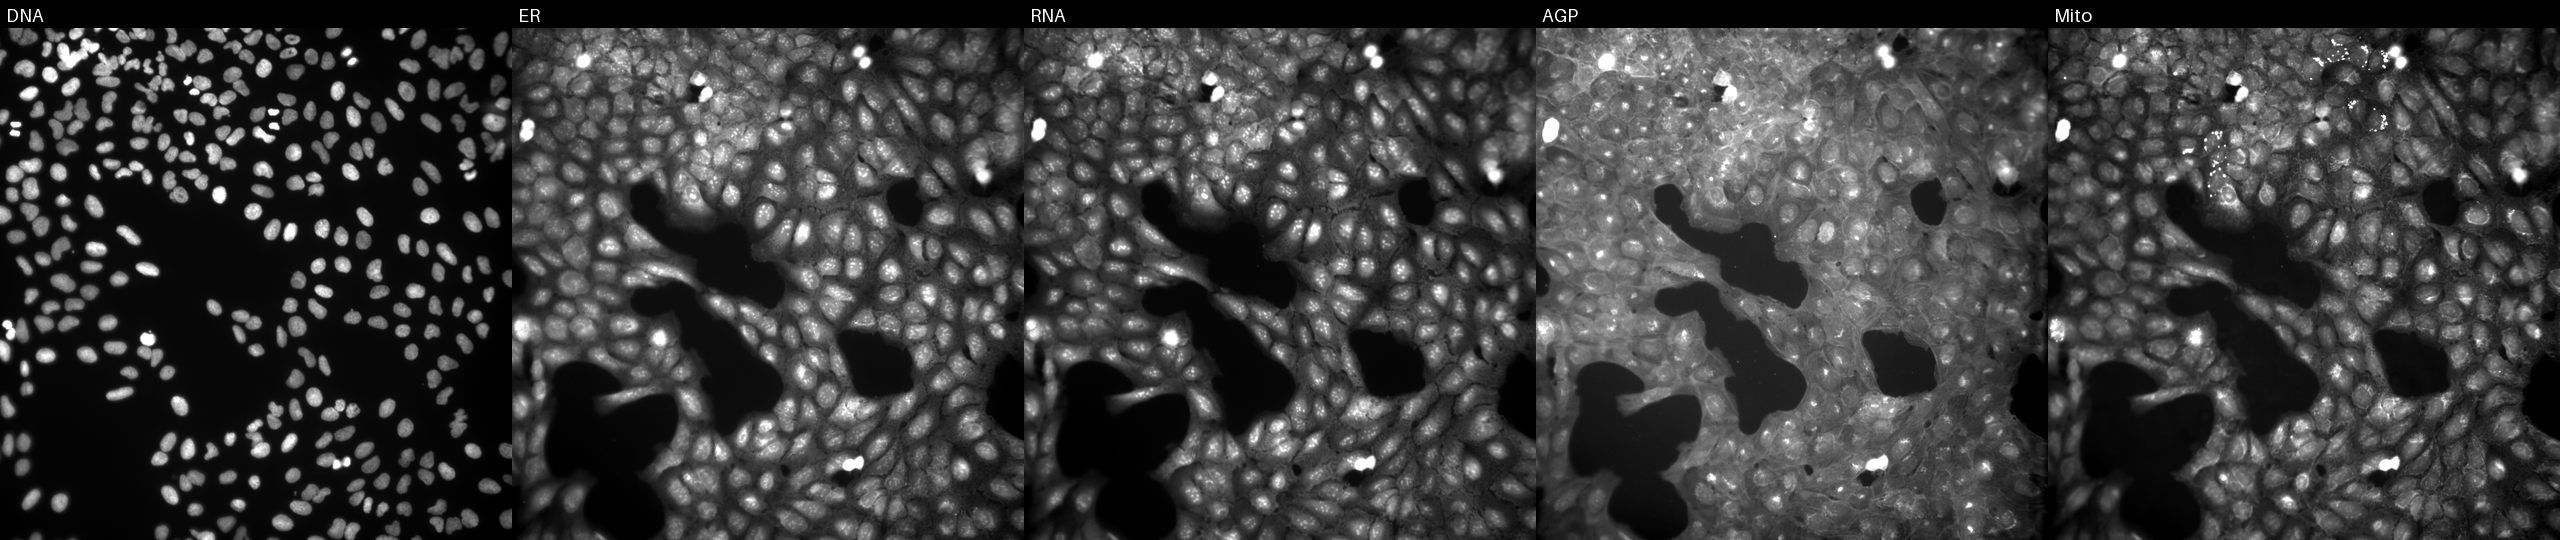
JUMP Cell Painting — COMPOUND plate. U2OS cells treated with DMSO vehicle only (negative control) (JUMP id JCP2022_033924). Channels (left→right): DNA (nuclei); ER (endoplasmic reticulum); RNA (nucleoli and cytoplasmic RNA); AGP (actin cytoskeleton, Golgi, and plasma membrane); Mito (mitochondria).